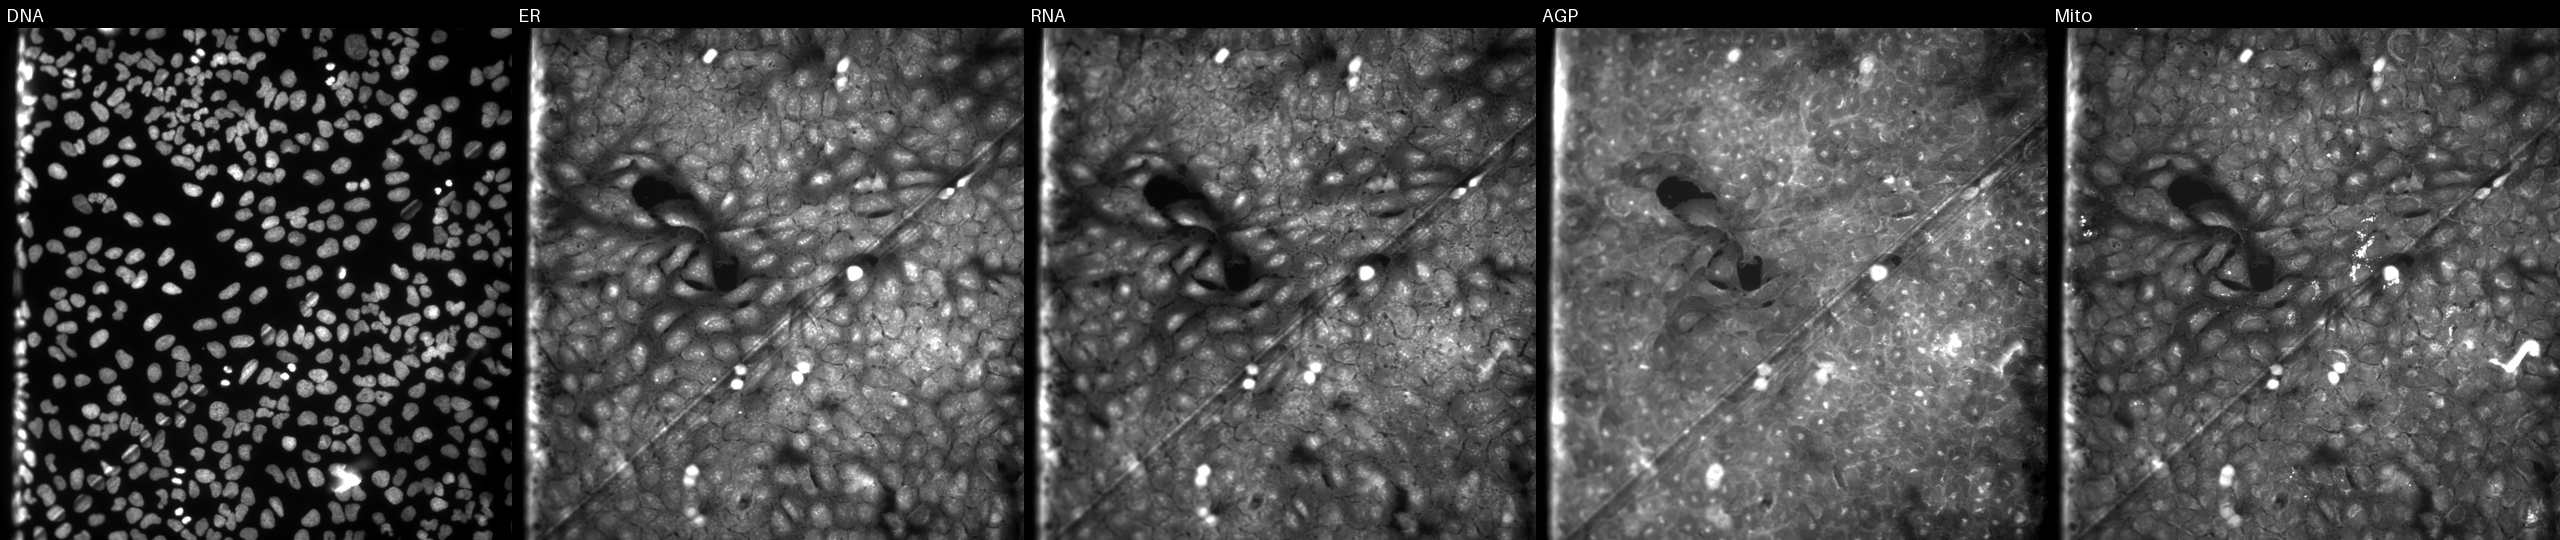
This image strip shows the five Cell Painting channels for a single field of U2OS cells treated with a small-molecule compound. From left to right: DNA, ER, RNA, AGP, and Mito. Source 9, plate GR00003381, well I07.